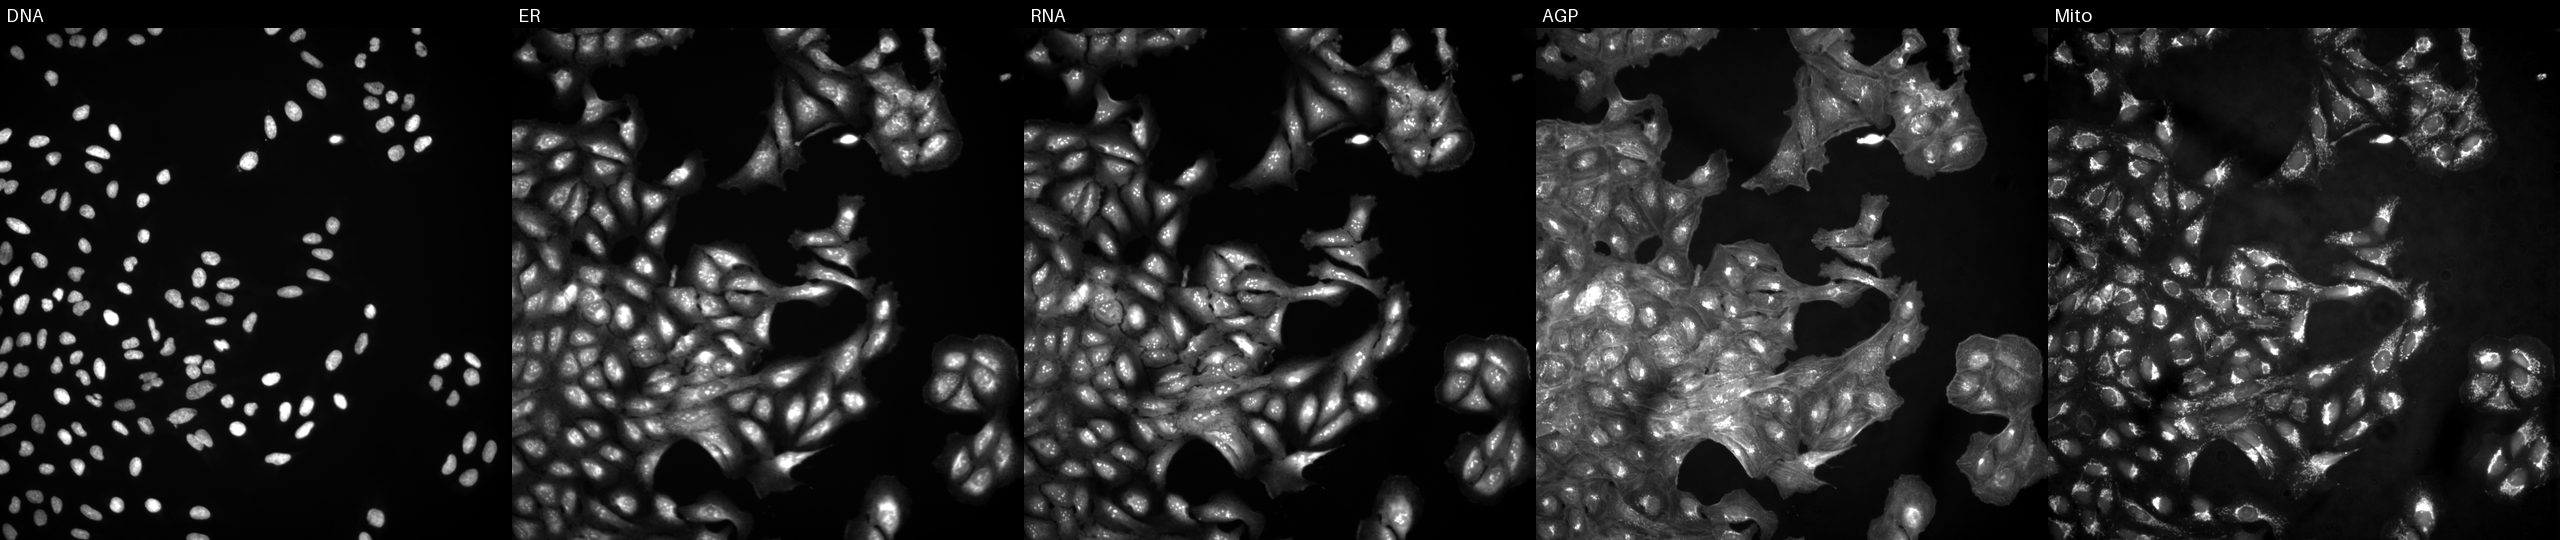
Five-channel Cell Painting image of U2OS cells untreated (empty-well control). Channels (left→right): DNA, ER, RNA, AGP, and Mito.